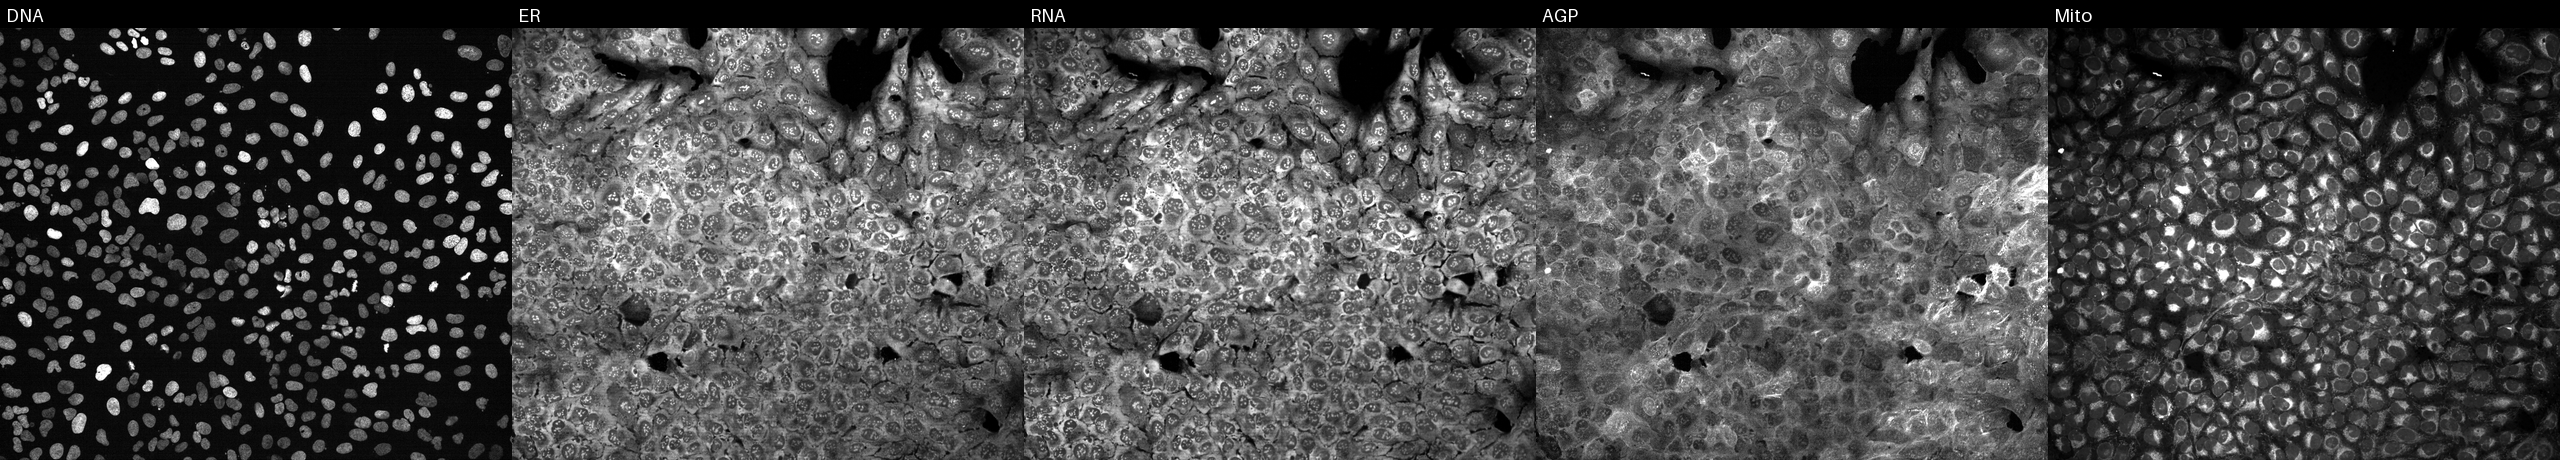
The five panels, left to right, show Hoechst 33342, concanavalin A, SYTO 14, phalloidin and WGA, MitoTracker. U2OS osteosarcoma cells CRISPR-edited to disrupt PDGFB. Cell Painting assay, JUMP-CP dataset. Source 13, plate CP-CC9-R2-01, well M13.